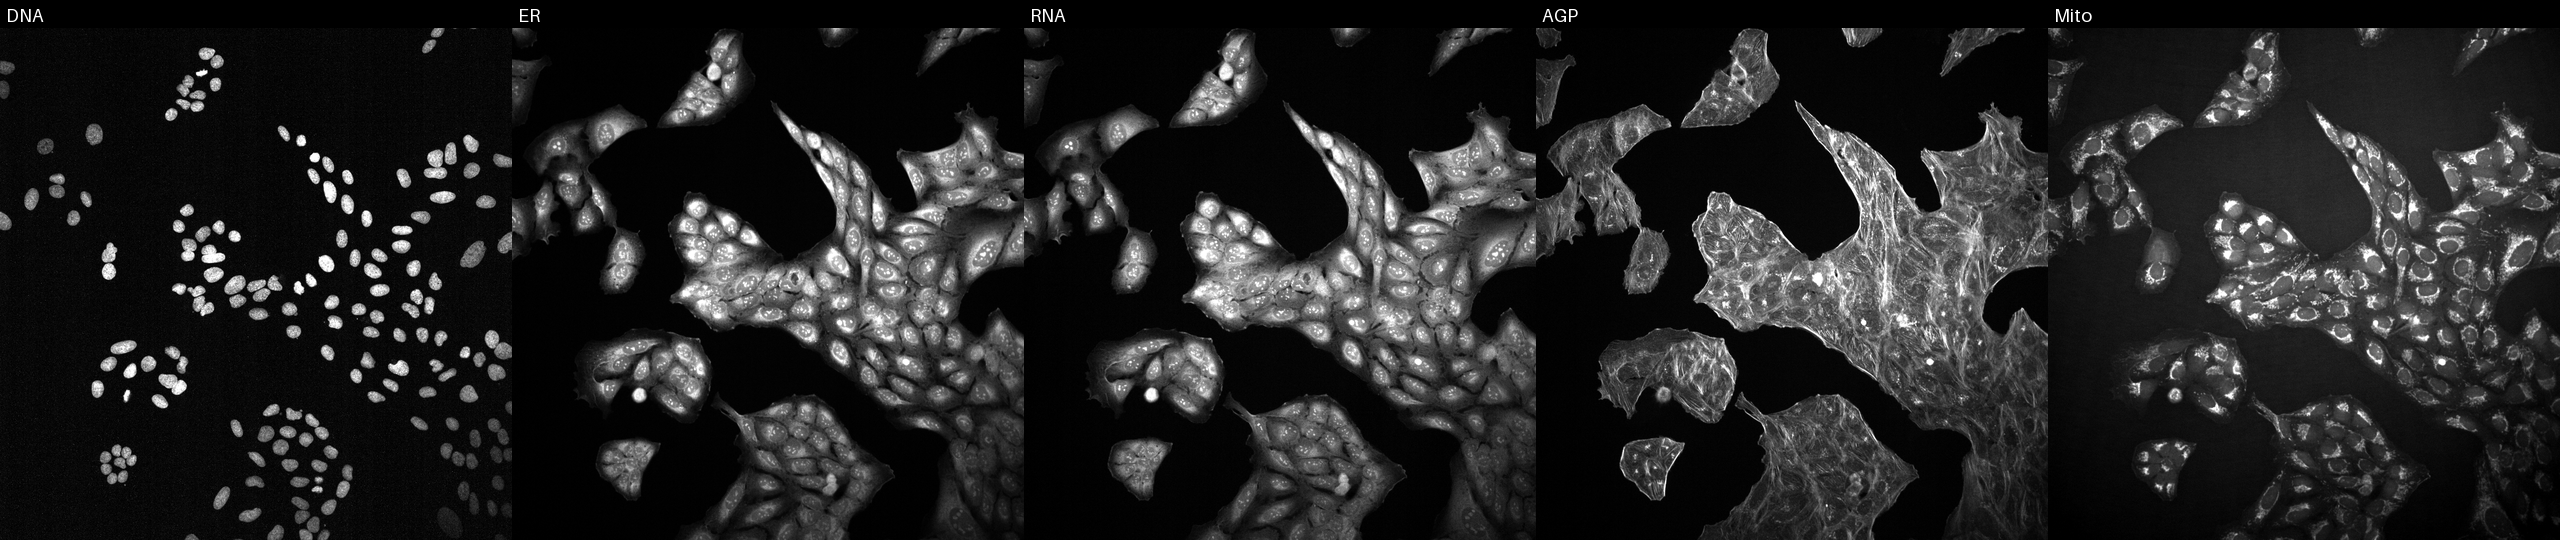
U2OS cells, Cell Painting assay, treated with a small-molecule compound (InChIKey HWHLPVGTWGOCJO-UHFFFAOYSA-N). The five panels, left to right, show DNA (nuclei); ER (endoplasmic reticulum); RNA (nucleoli and cytoplasmic RNA); AGP (actin cytoskeleton, Golgi, and plasma membrane); Mito (mitochondria). Each panel is percentile-stretched 16-bit fluorescence.